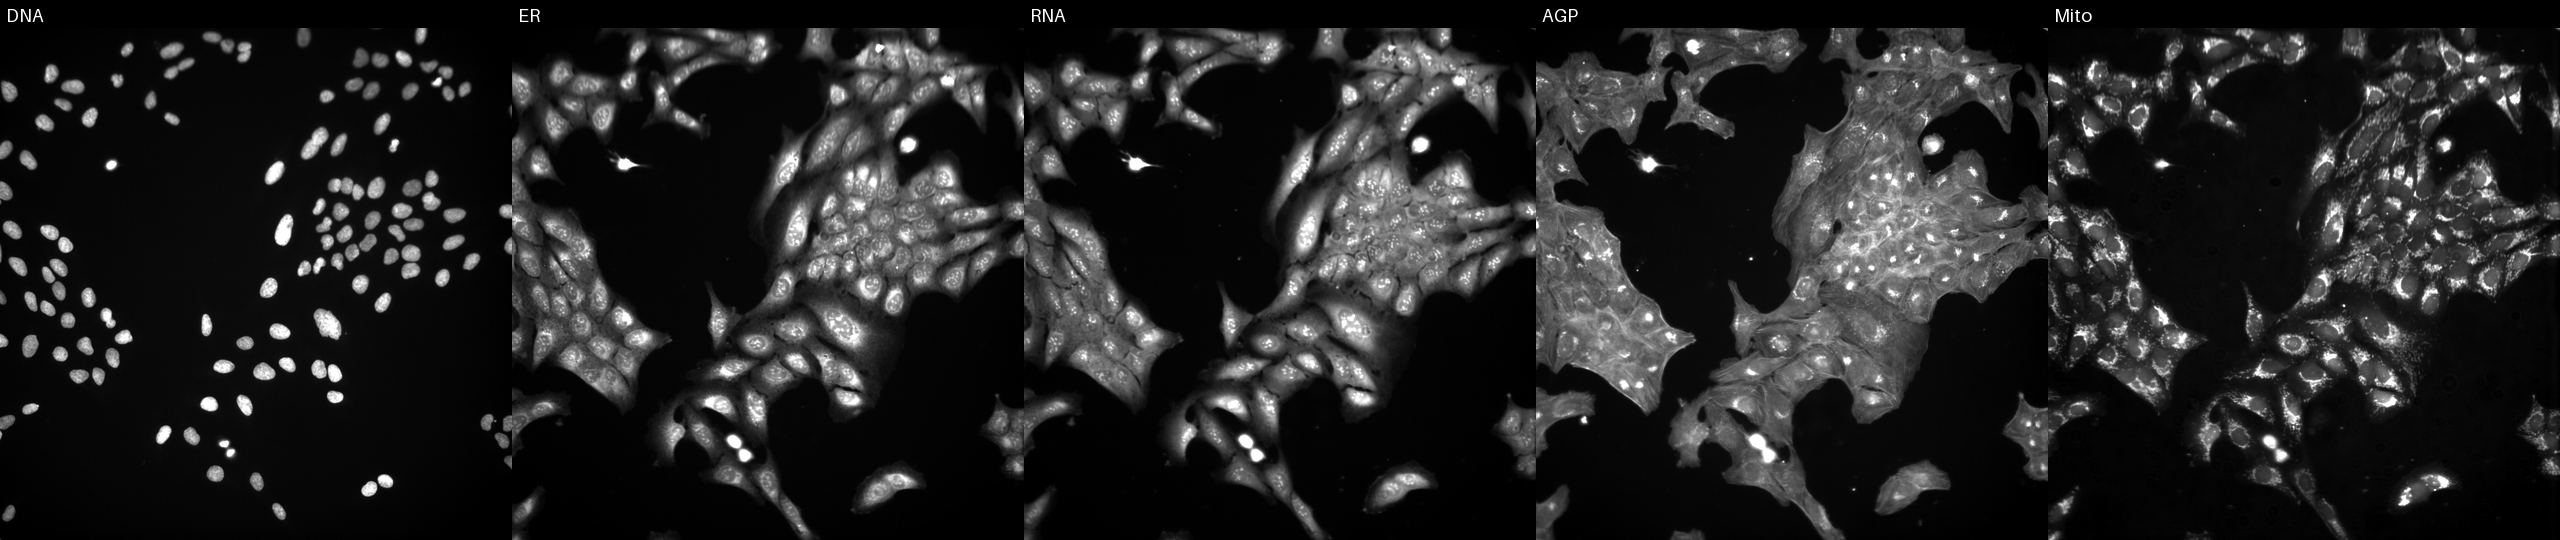
High-content fluorescence microscopy (Cell Painting). Cell line: U2OS. Perturbation: exposed to a small-molecule compound (InChIKey NXXURVXTYOJCSP-UHFFFAOYSA-N) [SMILES: Cc1ccc(-c2noc(-c3ccco3)n2)cc1] (JUMP id JCP2022_062079). Channels (left→right): DNA (nuclei); ER (endoplasmic reticulum); RNA (nucleoli and cytoplasmic RNA); AGP (actin cytoskeleton, Golgi, and plasma membrane); Mito (mitochondria). Source 3, plate BR5867b3, well A04.